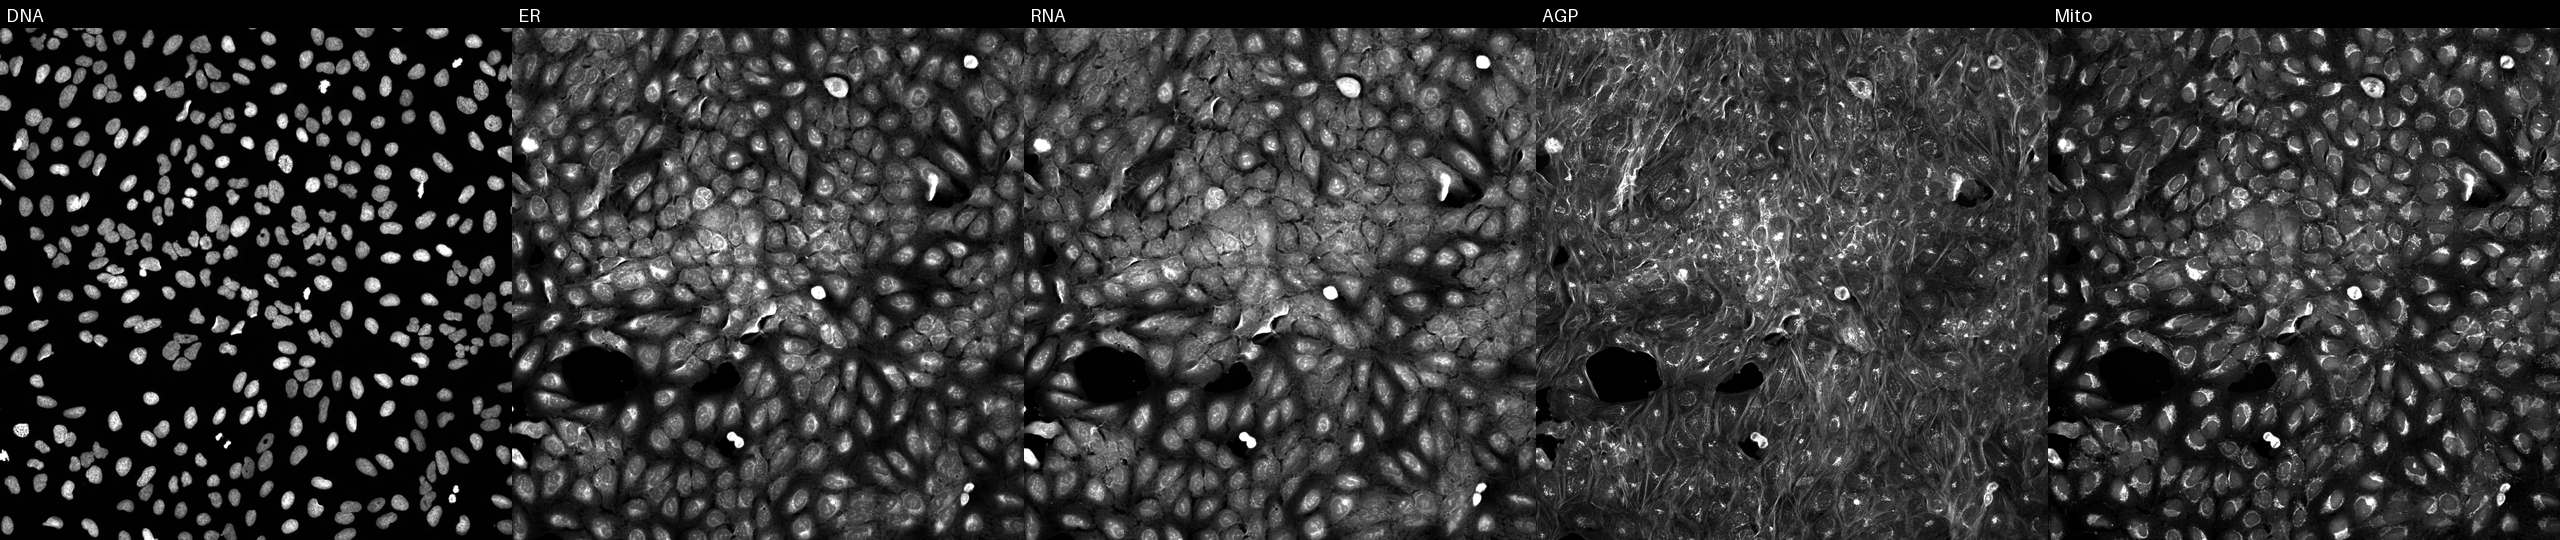
U2OS cells, Cell Painting assay, perturbed with a small-molecule compound [SMILES: Cc1ccc(NC(=O)c2cccc(N(C)C)c2)cc1NC(=O)c1ccc(O)cc1]. From left to right: DNA, ER, RNA, AGP, and Mito. Each panel is percentile-stretched 16-bit fluorescence.